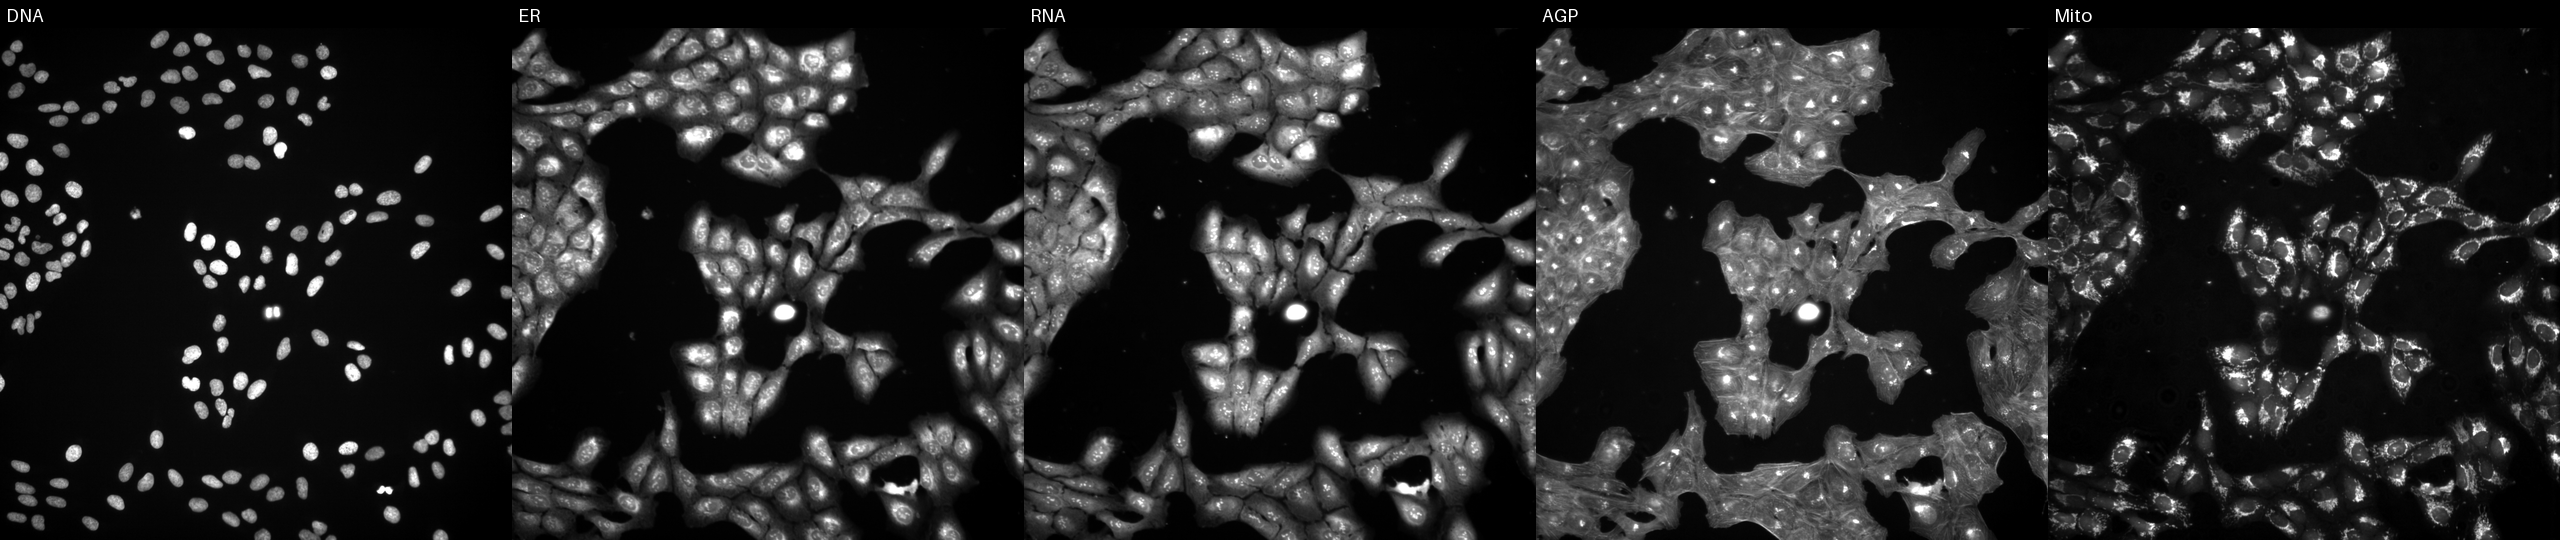
High-content fluorescence microscopy (Cell Painting). Cell line: U2OS. Perturbation: exposed to a small-molecule compound (InChIKey CFWWHIKKATUPSB-UHFFFAOYSA-N) [SMILES: O=C(Nc1ccccc1F)c1ccc2c(c1)OCCO2]. Panels show, left to right, DNA (nuclei); ER (endoplasmic reticulum); RNA (nucleoli and cytoplasmic RNA); AGP (actin cytoskeleton, Golgi, and plasma membrane); Mito (mitochondria).